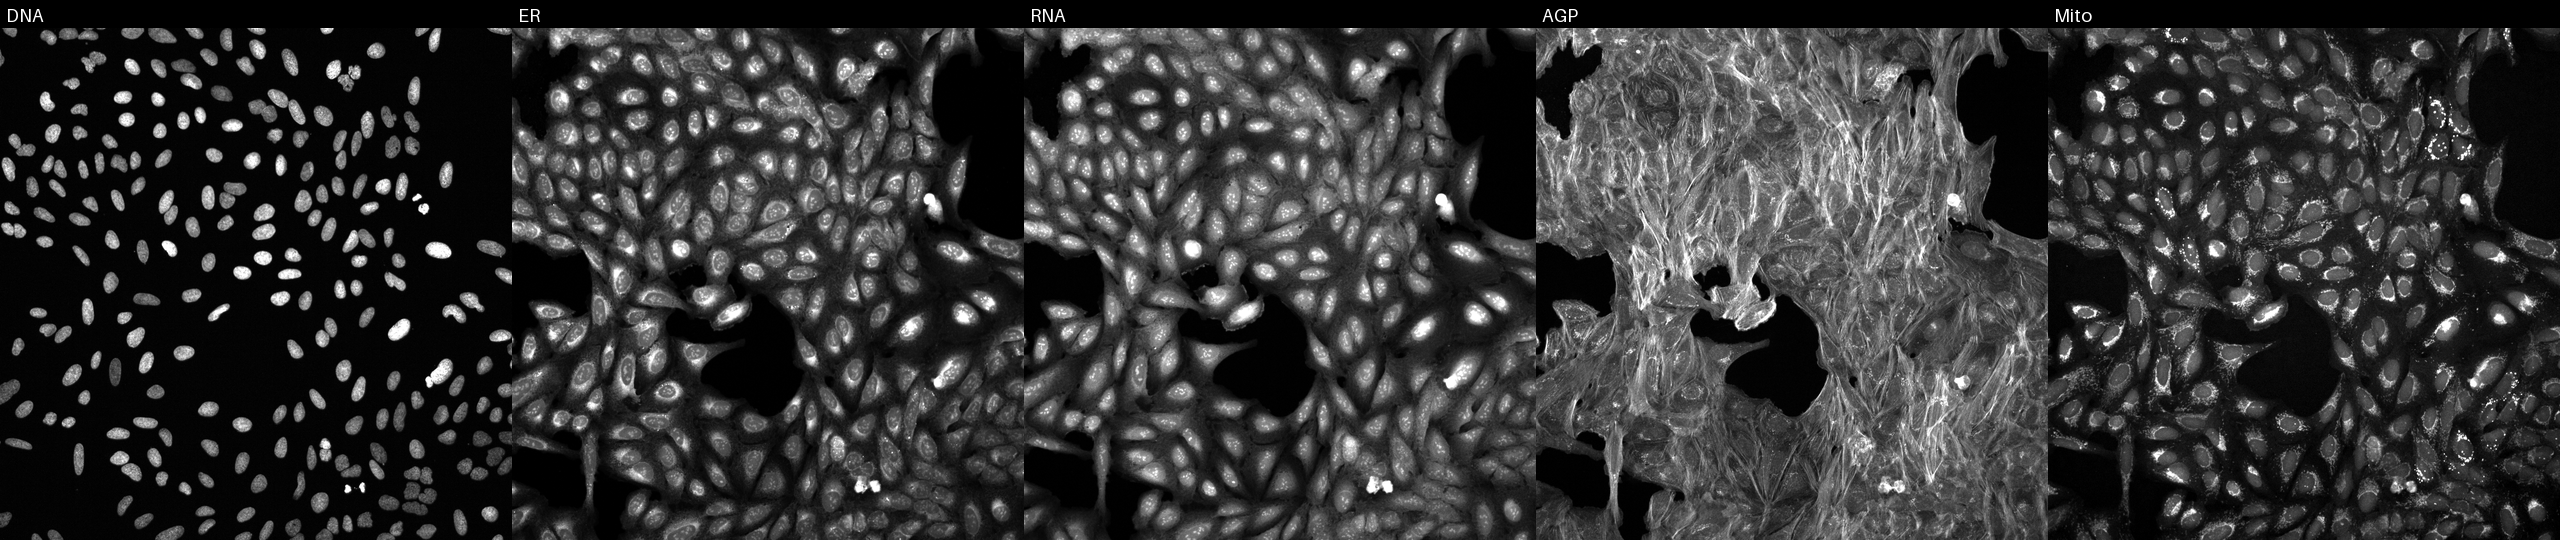
High-content fluorescence microscopy (Cell Painting). Cell line: U2OS. Perturbation: treated with a small-molecule compound (InChIKey KXDROGADUISDGY-UHFFFAOYSA-N) [SMILES: N=C(NCc1ccccc1)NC(=O)c1nc(Cl)c(=N)[nH]c1N] (JUMP id JCP2022_047559). Panels show, left to right, DNA, ER, RNA, AGP, and Mito.